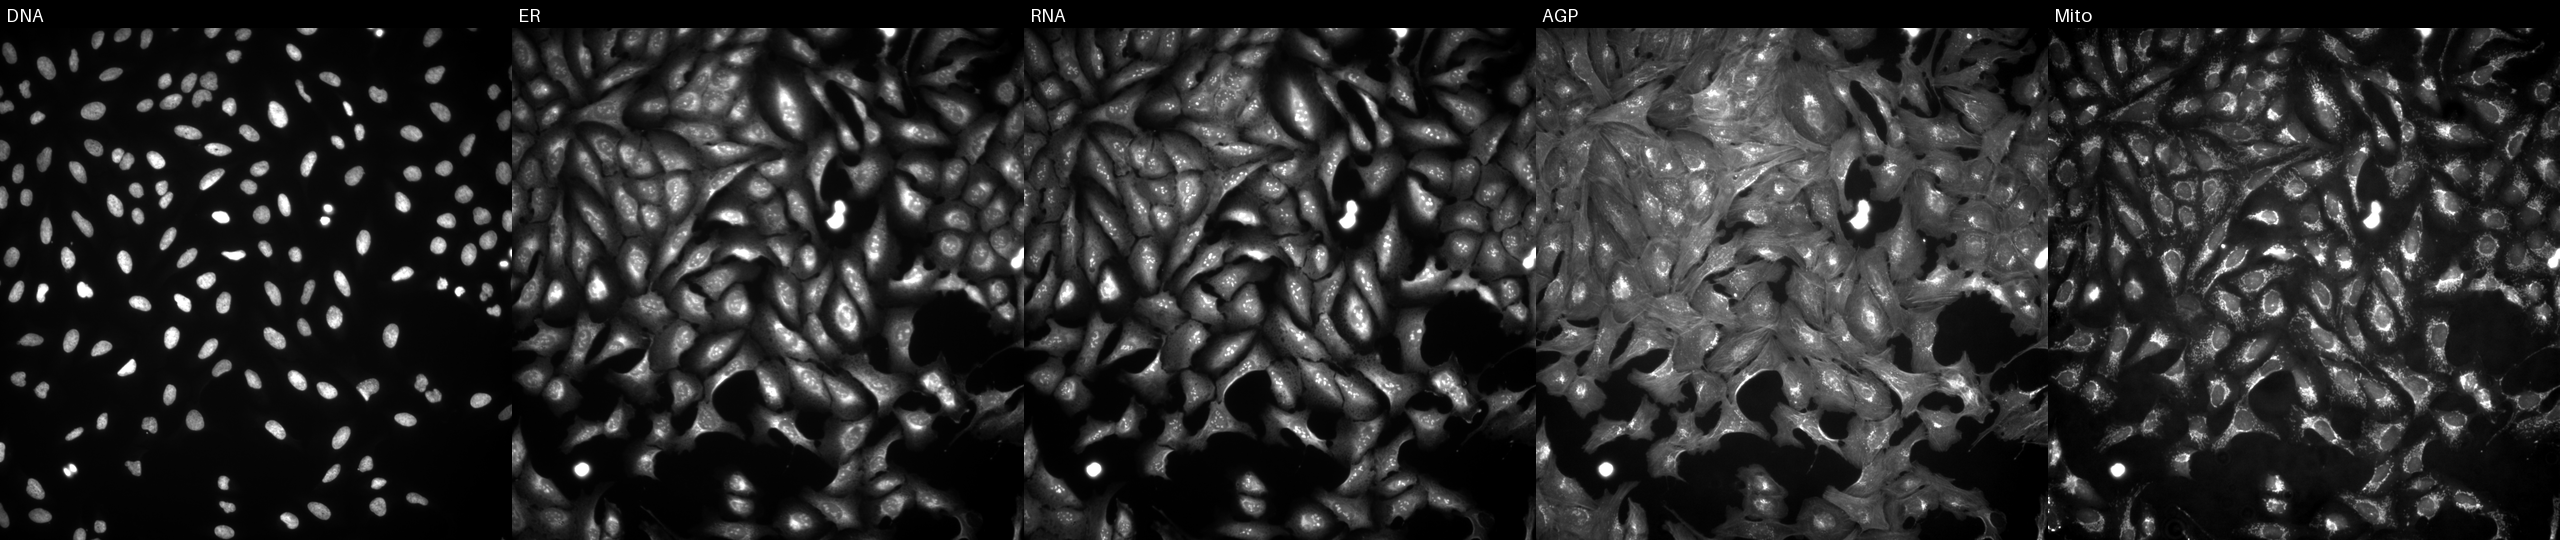
U2OS cells, Cell Painting assay, overexpressing MS4A3 via ORF transduction (JUMP id JCP2022_900231). Panels show, left to right, DNA (nuclei); ER (endoplasmic reticulum); RNA (nucleoli and cytoplasmic RNA); AGP (actin cytoskeleton, Golgi, and plasma membrane); Mito (mitochondria). Each panel is percentile-stretched 16-bit fluorescence. Source 4, plate BR00123509, well H14.